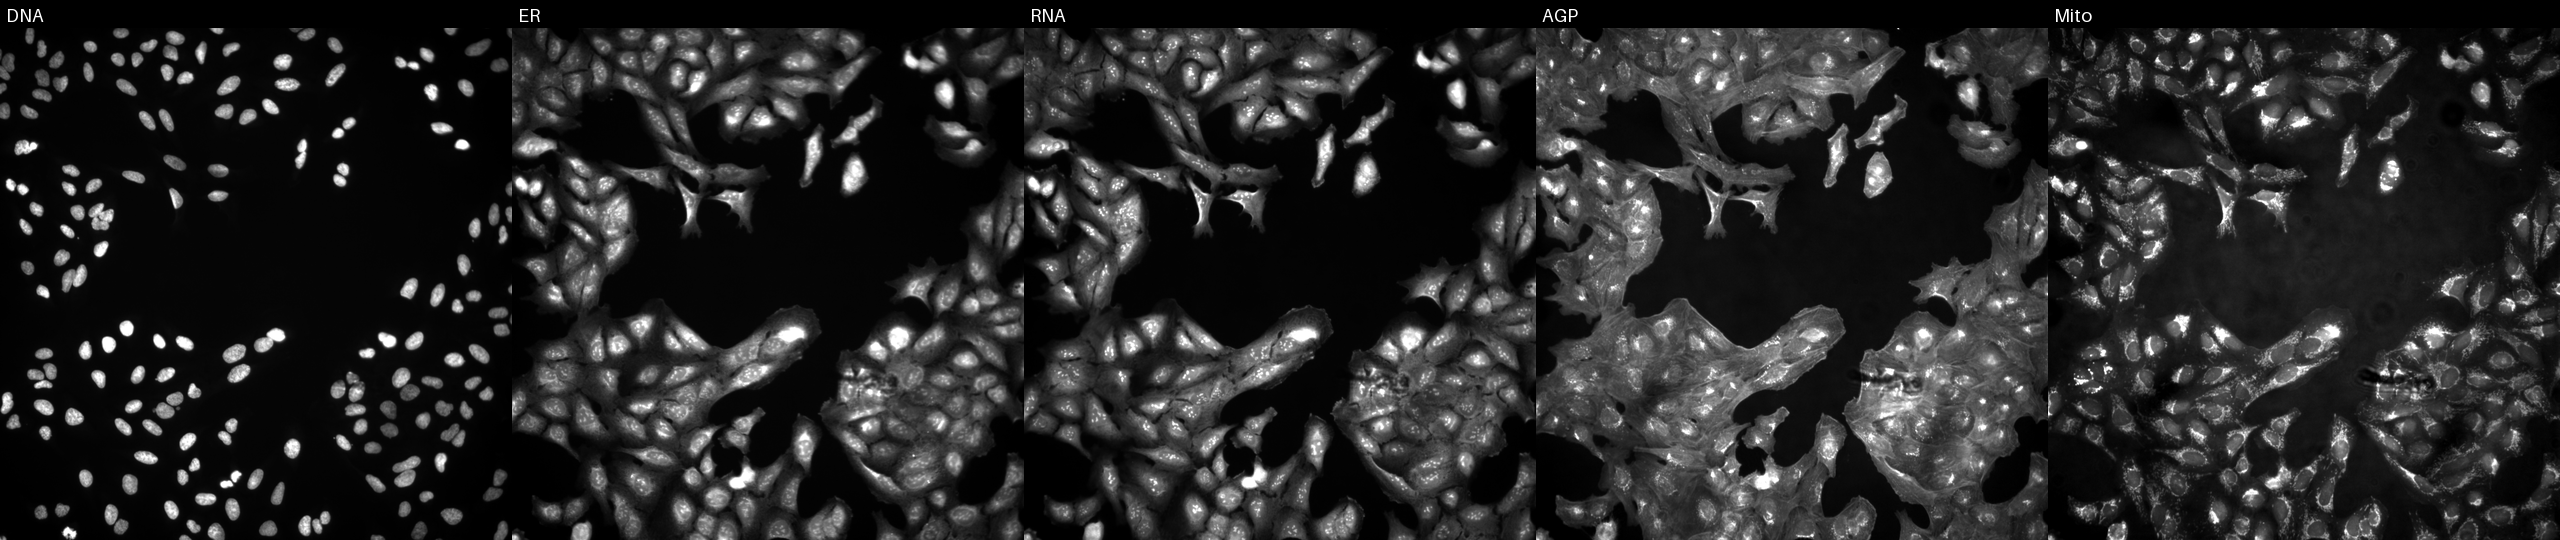
This image strip shows the five Cell Painting channels for a single field of U2OS cells untreated (empty-well control). From left to right: DNA (nuclei); ER (endoplasmic reticulum); RNA (nucleoli and cytoplasmic RNA); AGP (actin cytoskeleton, Golgi, and plasma membrane); Mito (mitochondria). Source 4, plate BR00123946, well B17.